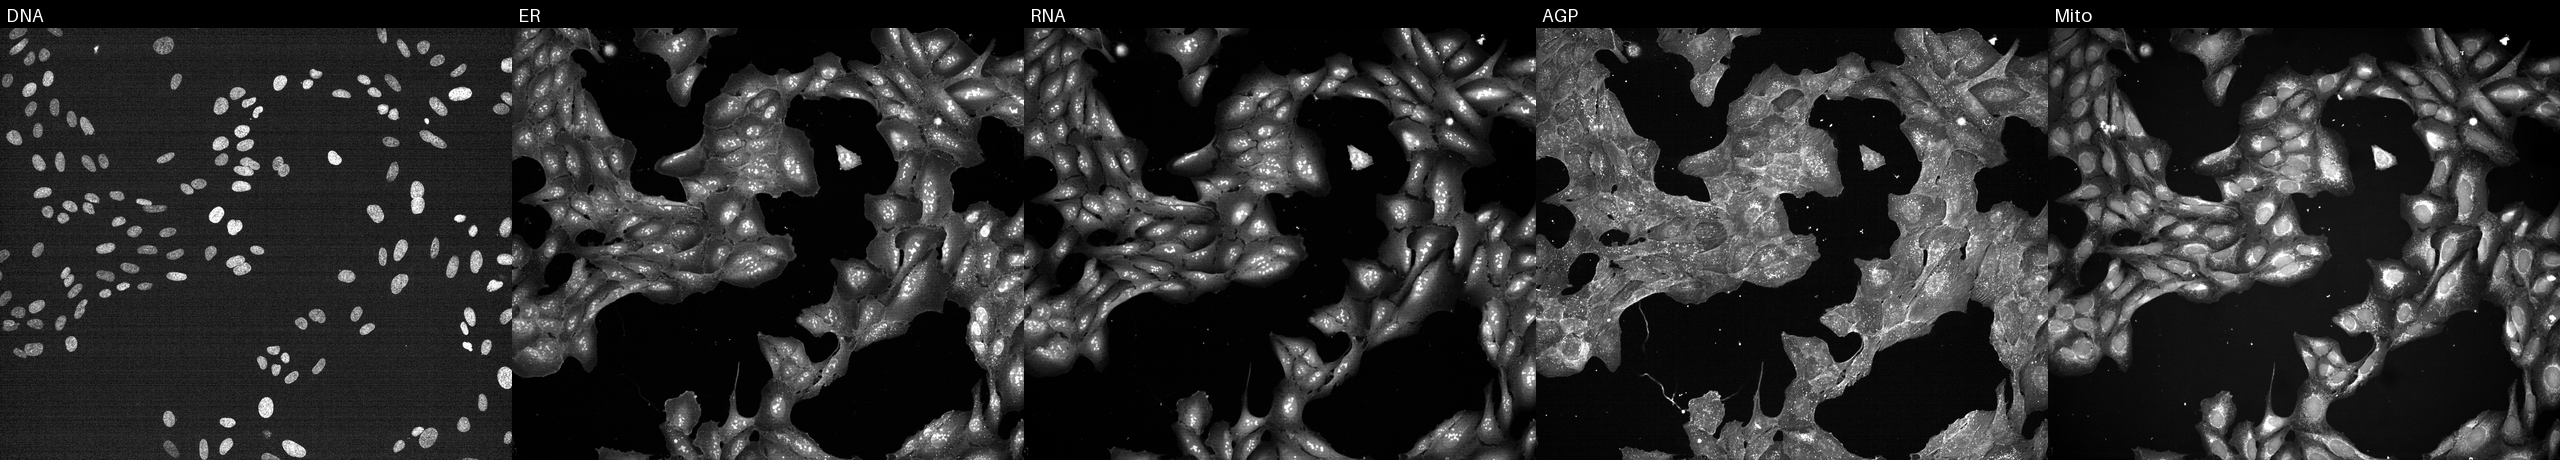
JUMP Cell Painting — TARGET2 plate. U2OS cells exposed to a small-molecule compound (InChIKey RQVGFDBMONQTBC-UHFFFAOYSA-N) (JUMP id JCP2022_080150). The five panels, left to right, show DNA, ER, RNA, AGP, and Mito. Source 7, plate CP1-SC1-25, well B08.